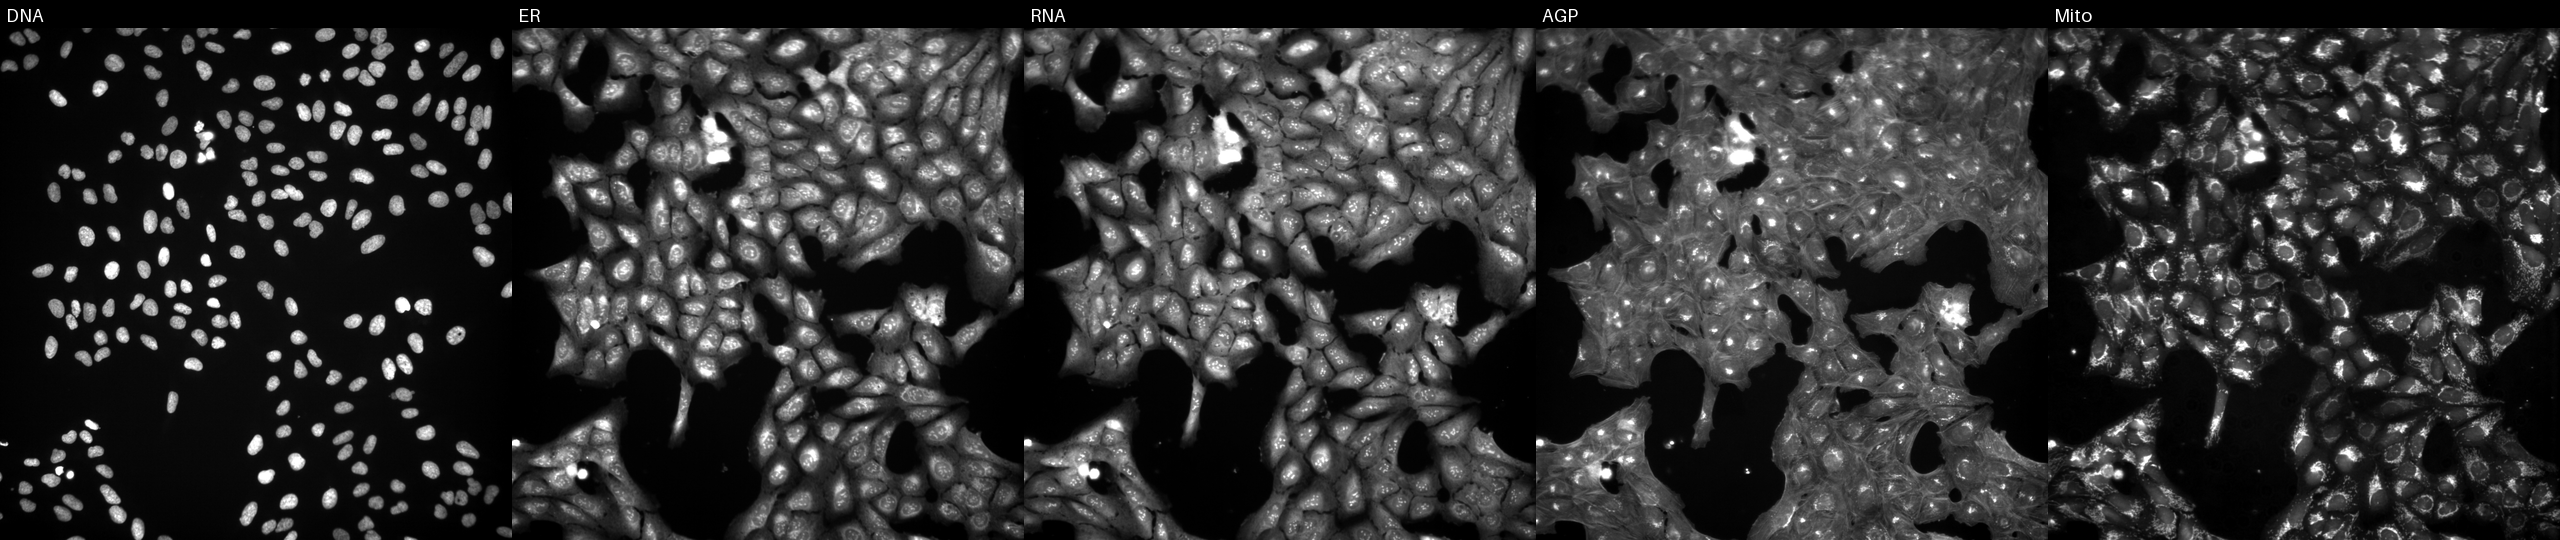
U2OS cells, Cell Painting assay, treated with DMSO vehicle only (negative control) (JUMP id JCP2022_033924). Panels show, left to right, DNA (nuclei); ER (endoplasmic reticulum); RNA (nucleoli and cytoplasmic RNA); AGP (actin cytoskeleton, Golgi, and plasma membrane); Mito (mitochondria). Each panel is percentile-stretched 16-bit fluorescence. Source 3, plate JCPQC052, well B13.